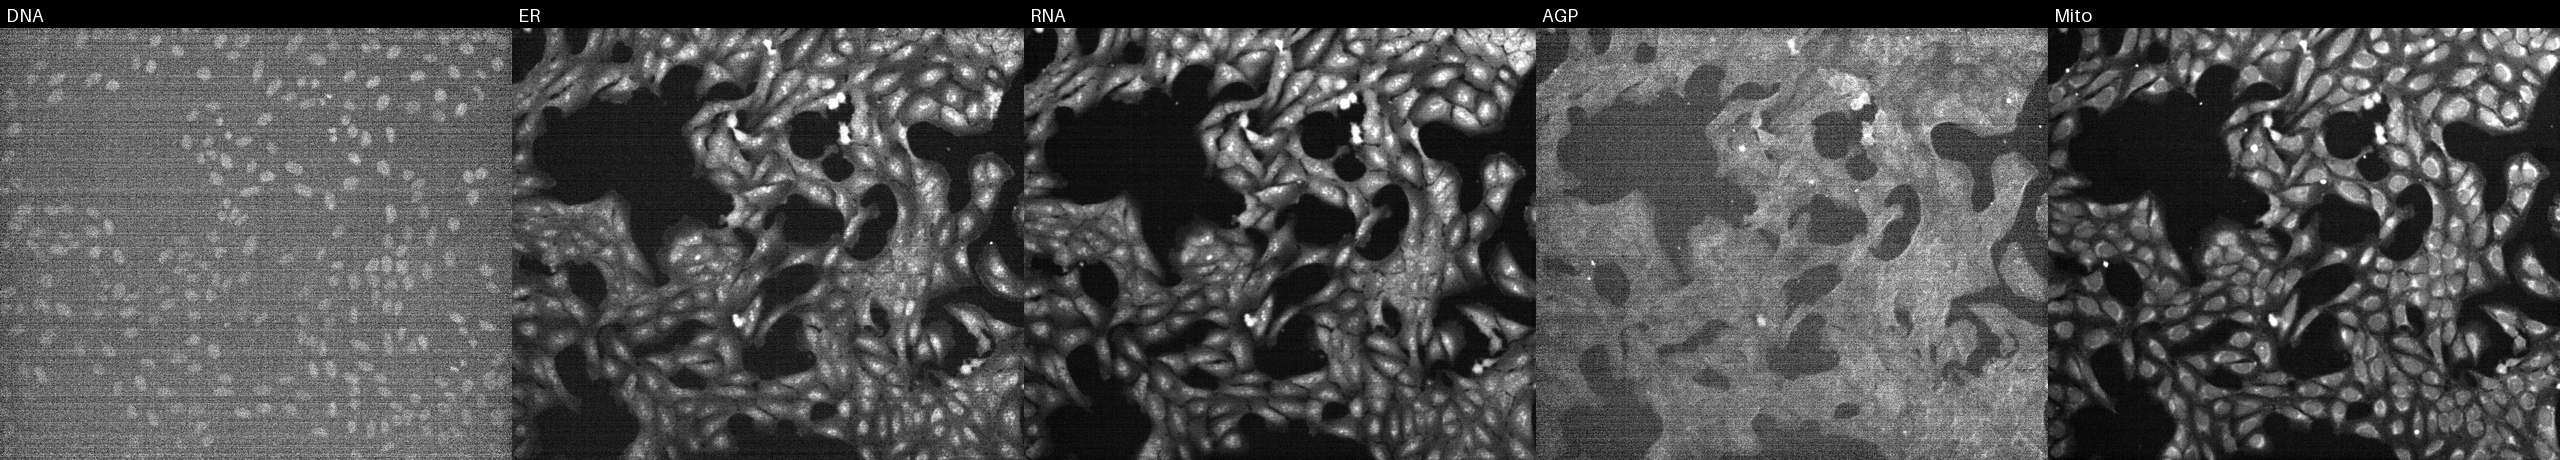
From left to right: DNA (nuclei); ER (endoplasmic reticulum); RNA (nucleoli and cytoplasmic RNA); AGP (actin cytoskeleton, Golgi, and plasma membrane); Mito (mitochondria). U2OS osteosarcoma cells exposed to a small-molecule compound [SMILES: CC(C)C(=O)c1ccc(O)c(O)c1] (JUMP id JCP2022_093289). Cell Painting assay, JUMP-CP dataset. Source 7, plate CP2-SC1-25, well B03.